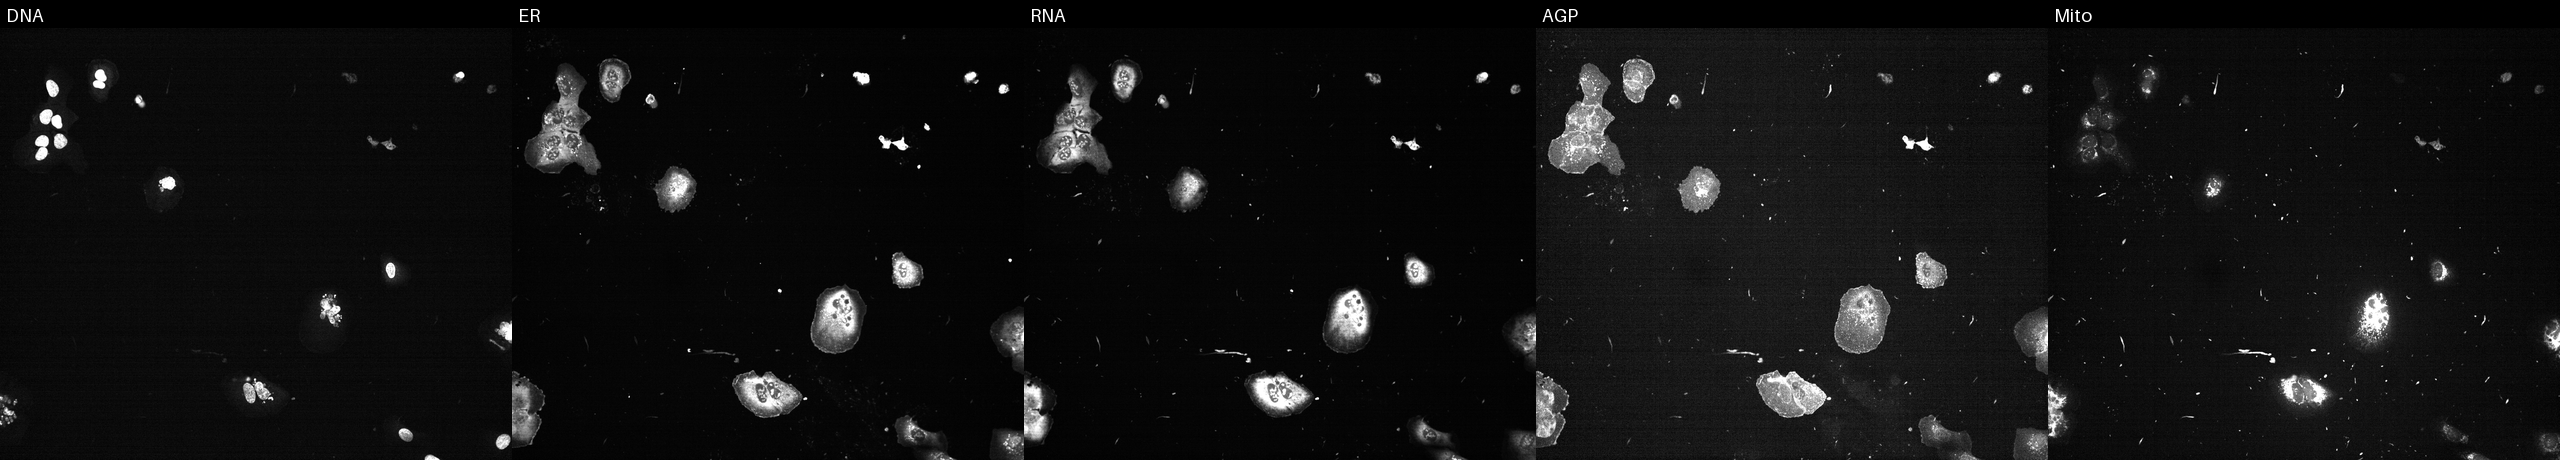
This image strip shows the five Cell Painting channels for a single field of U2OS cells with PLK1 knocked out by CRISPR (positive control) (JUMP id JCP2022_805264). The five panels, left to right, show Hoechst 33342, concanavalin A, SYTO 14, phalloidin and WGA, MitoTracker. Source 13, plate CP-CC9-R3-01, well O02.